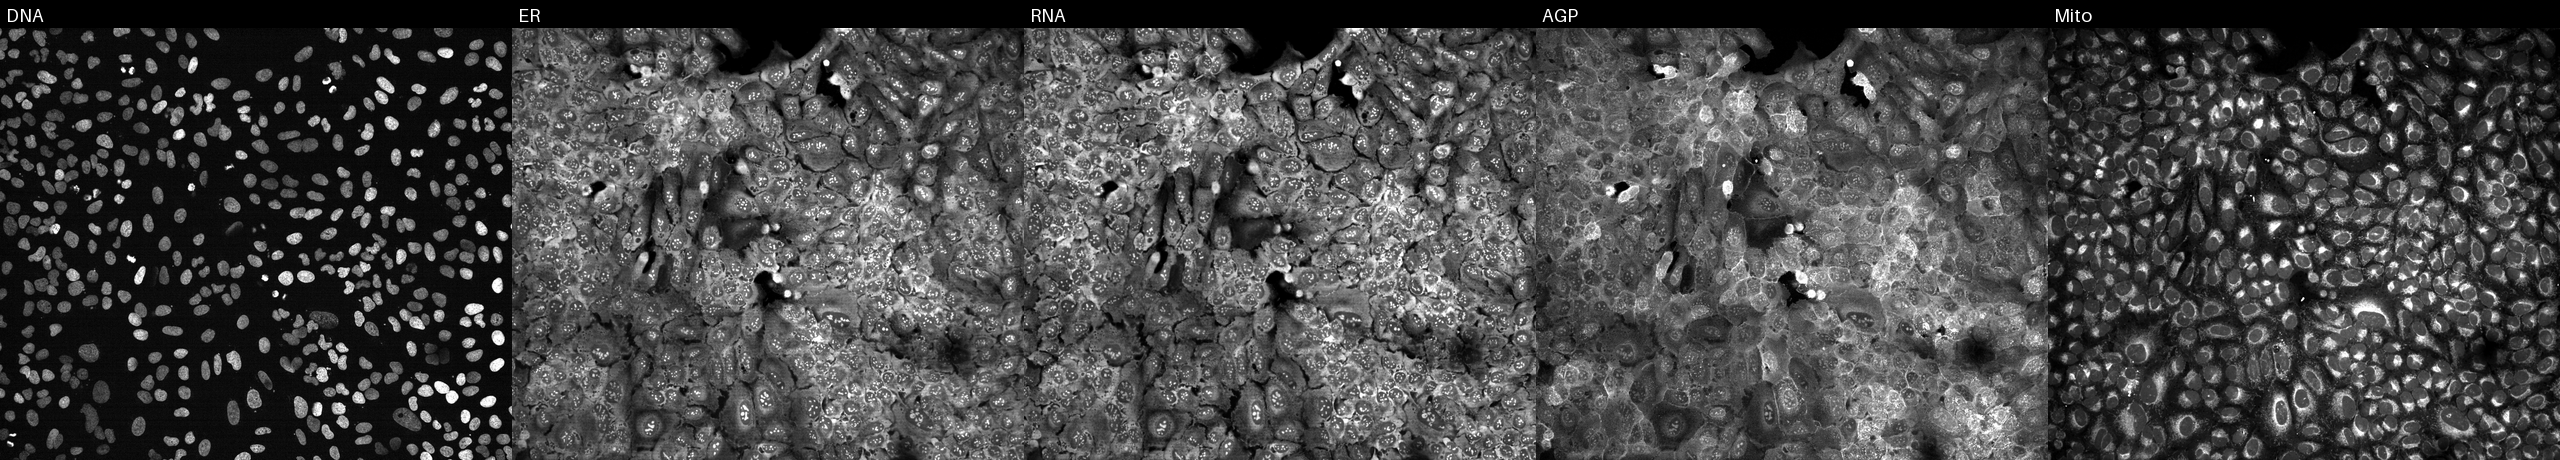
U2OS cells, Cell Painting assay, following CRISPR knockout of B3GALNT1 (JUMP id JCP2022_800771). Panels show, left to right, DNA (nuclei); ER (endoplasmic reticulum); RNA (nucleoli and cytoplasmic RNA); AGP (actin cytoskeleton, Golgi, and plasma membrane); Mito (mitochondria). Each panel is percentile-stretched 16-bit fluorescence.